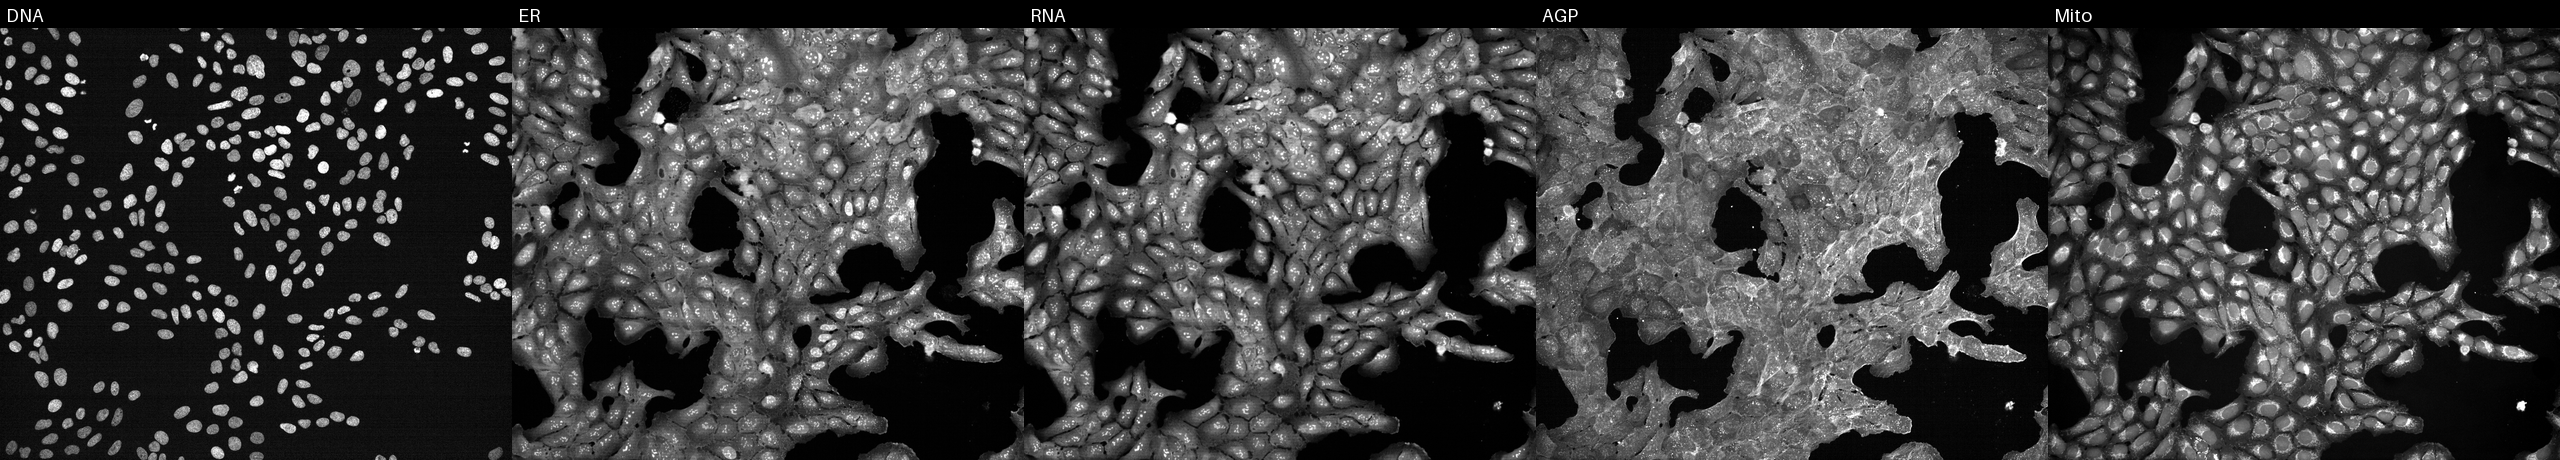
U2OS cells, Cell Painting assay, treated with DMSO vehicle only (negative control). The five panels, left to right, show Hoechst 33342, concanavalin A, SYTO 14, phalloidin and WGA, MitoTracker. Each panel is percentile-stretched 16-bit fluorescence. Source 7, plate CP2-SC1-25, well F13.